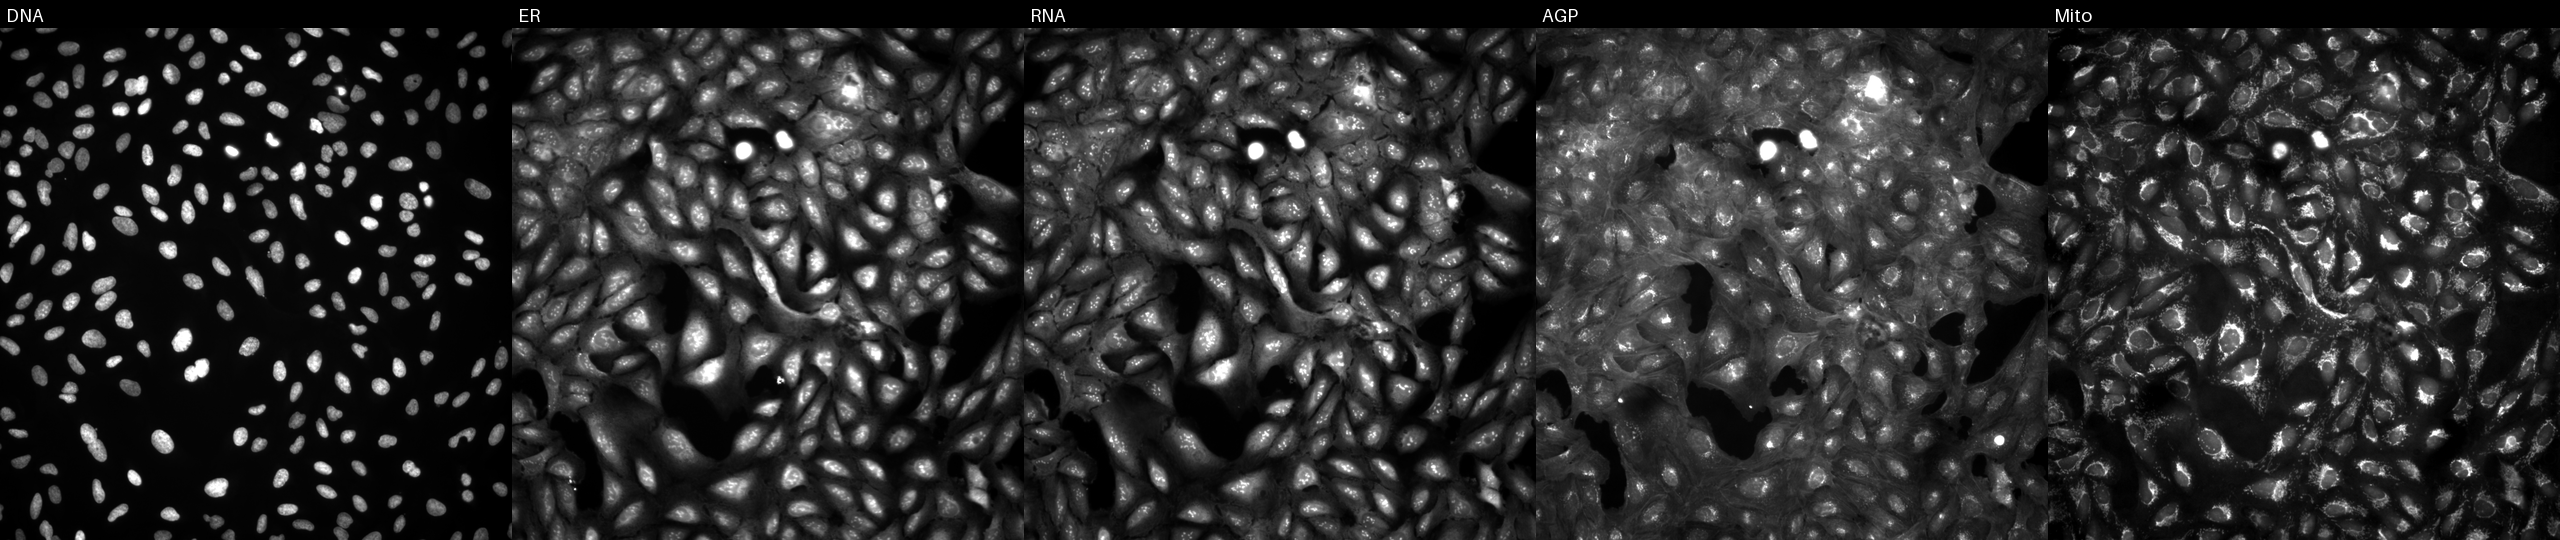
Five-channel Cell Painting image of U2OS cells untreated (empty-well control) (JUMP id JCP2022_999999). From left to right: DNA, ER, RNA, AGP, and Mito. Source 4, plate BR00123946, well G09.